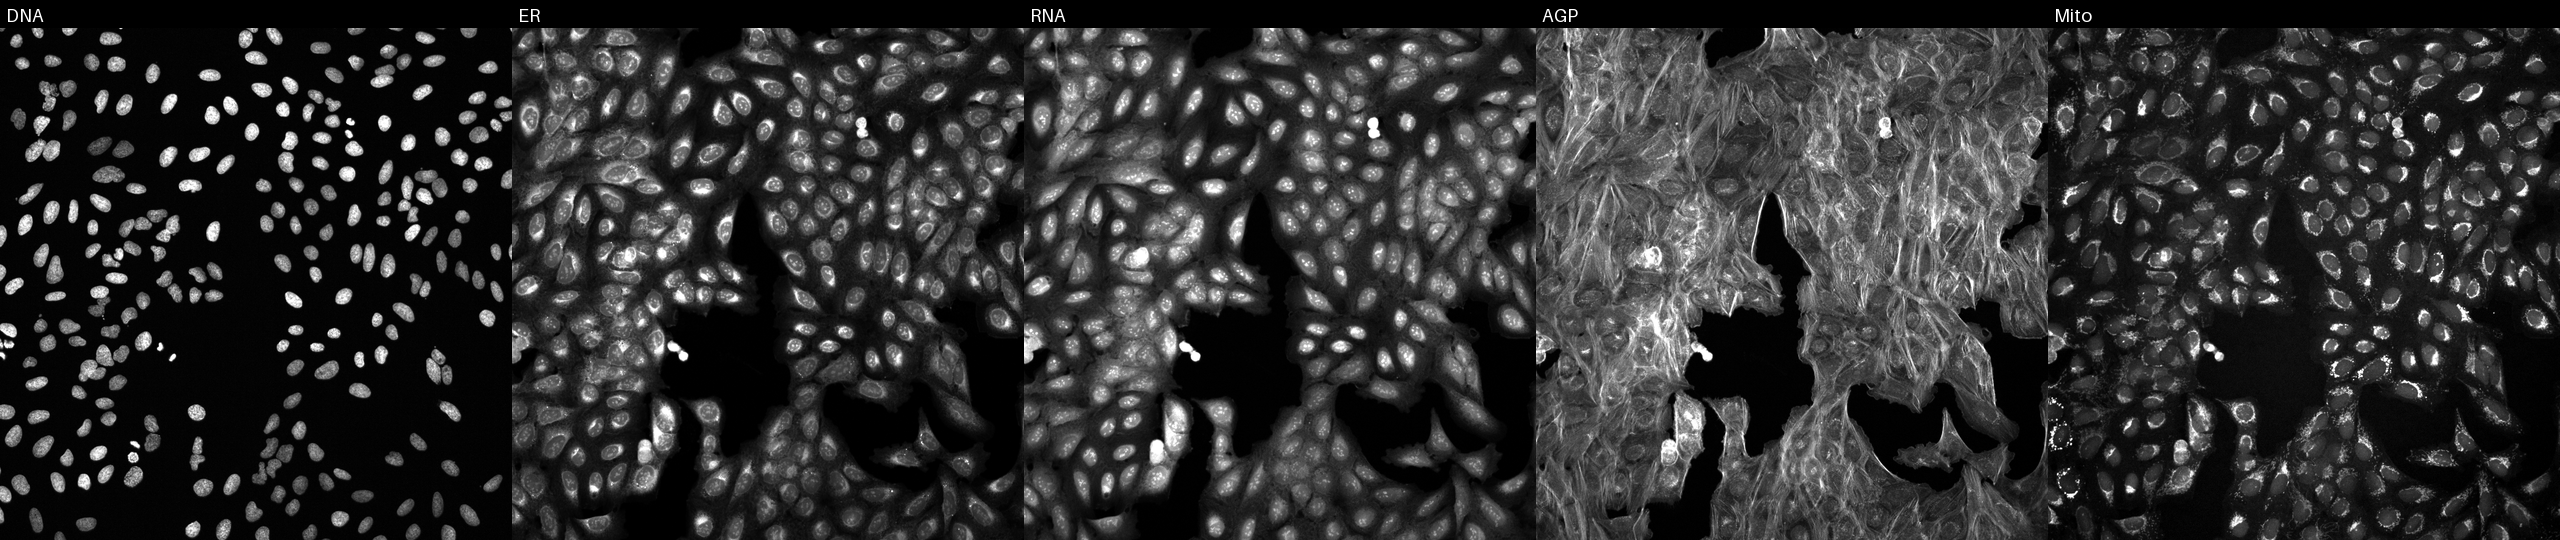
Channels (left→right): DNA, ER, RNA, AGP, and Mito. U2OS osteosarcoma cells exposed to DMSO alone as a negative control (JUMP id JCP2022_033924). Cell Painting assay, JUMP-CP dataset.